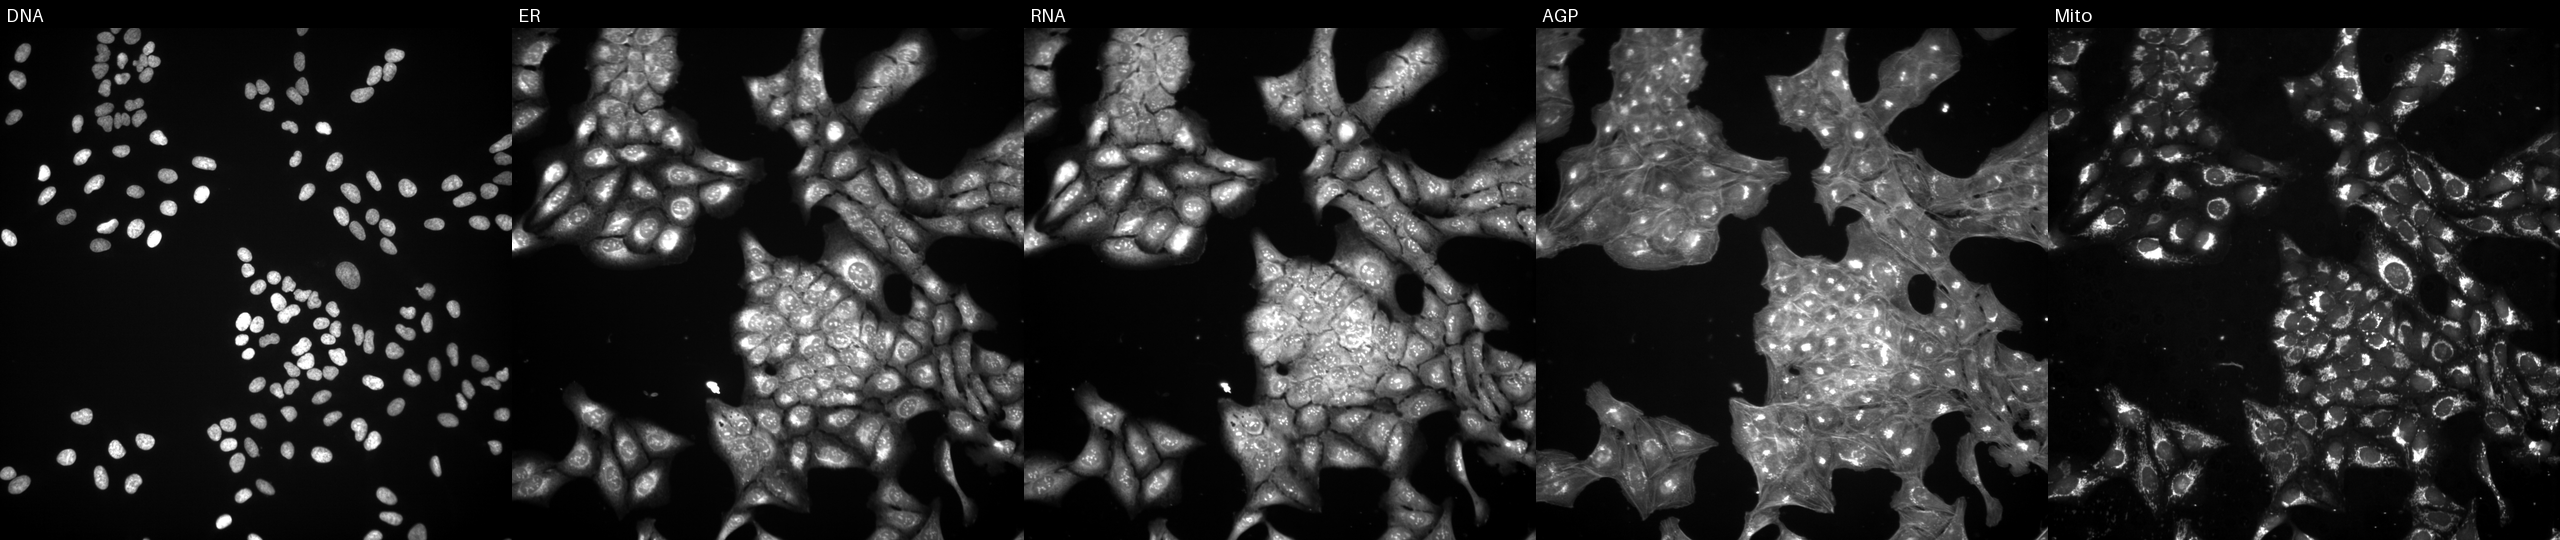
Channels (left→right): Hoechst 33342, concanavalin A, SYTO 14, phalloidin and WGA, MitoTracker. U2OS osteosarcoma cells perturbed with a small-molecule compound (InChIKey FHPOTBQOUBMMCI-UHFFFAOYSA-N). Cell Painting assay, JUMP-CP dataset.